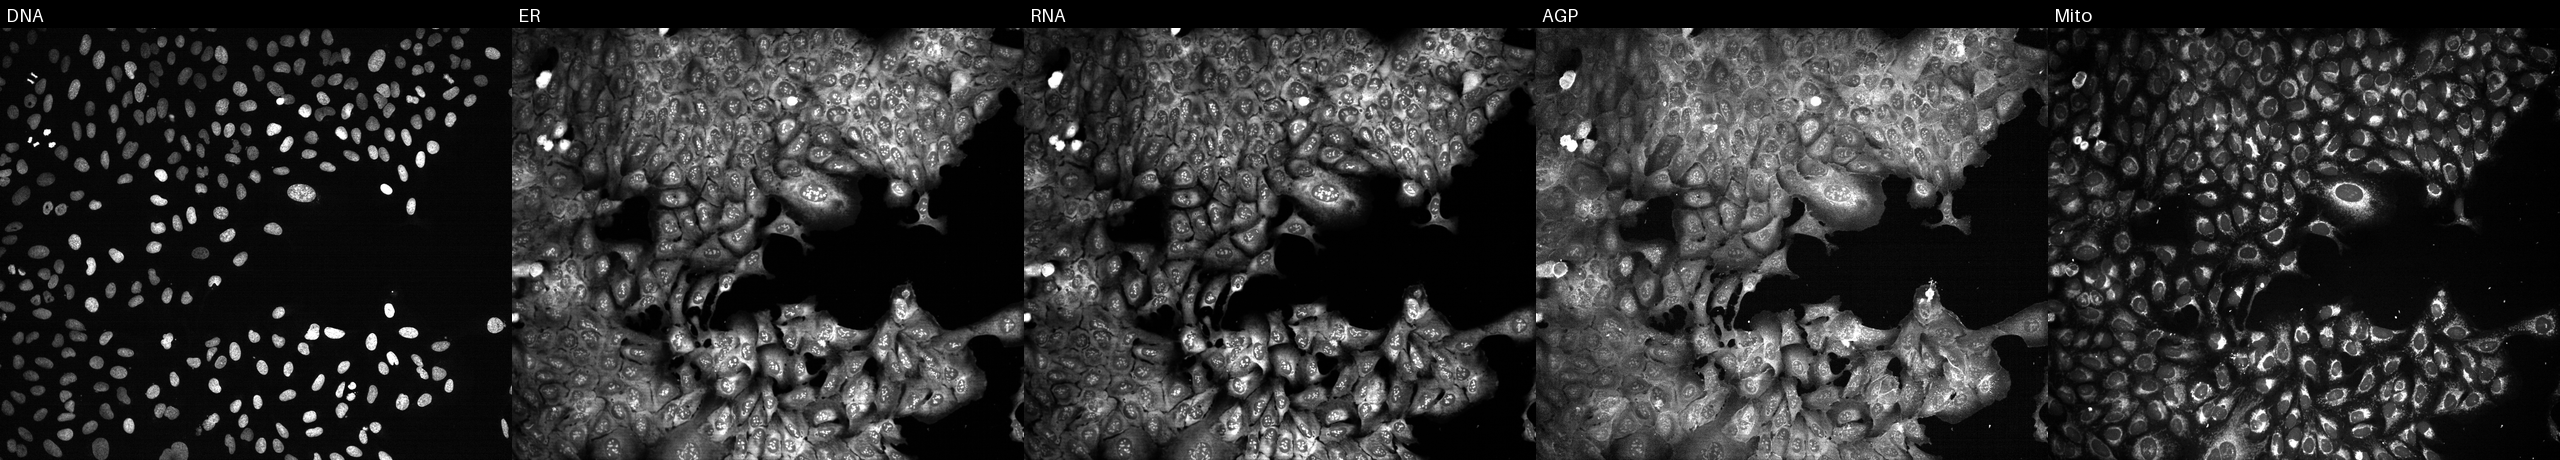
Five-channel Cell Painting image of U2OS cells CRISPR-edited to disrupt CBX8. Panels show, left to right, DNA, ER, RNA, AGP, and Mito. Source 13, plate CP-CC9-R3-01, well I14.